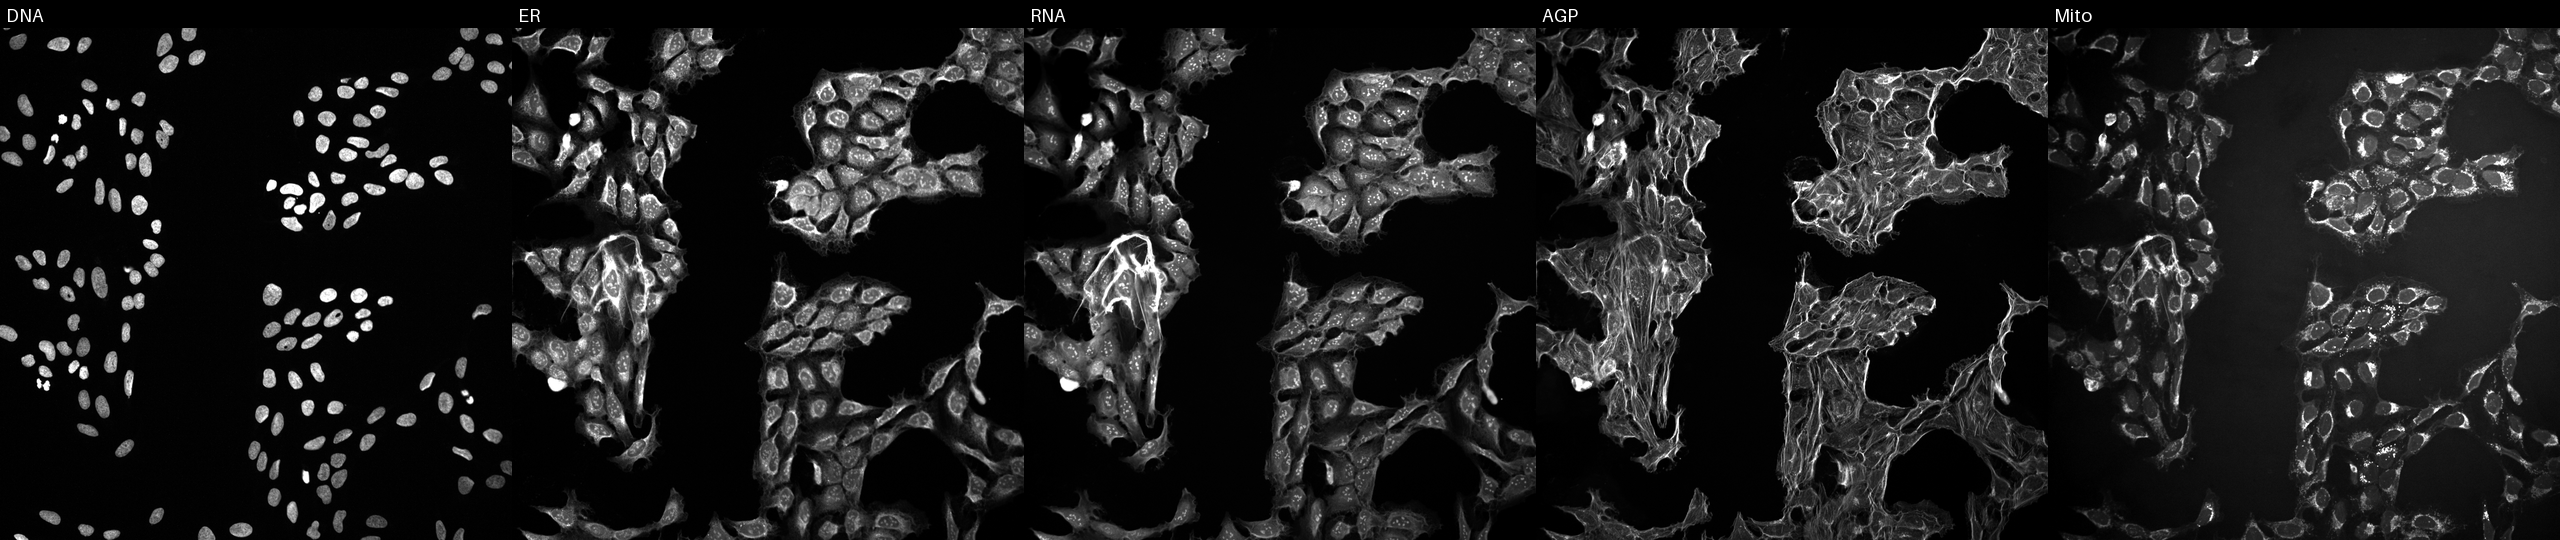
Channels (left→right): DNA (nuclei); ER (endoplasmic reticulum); RNA (nucleoli and cytoplasmic RNA); AGP (actin cytoskeleton, Golgi, and plasma membrane); Mito (mitochondria). U2OS osteosarcoma cells treated with DMSO vehicle only (negative control) (JUMP id JCP2022_033924). Cell Painting assay, JUMP-CP dataset. Source 10, plate Dest210727-153003, well O11.